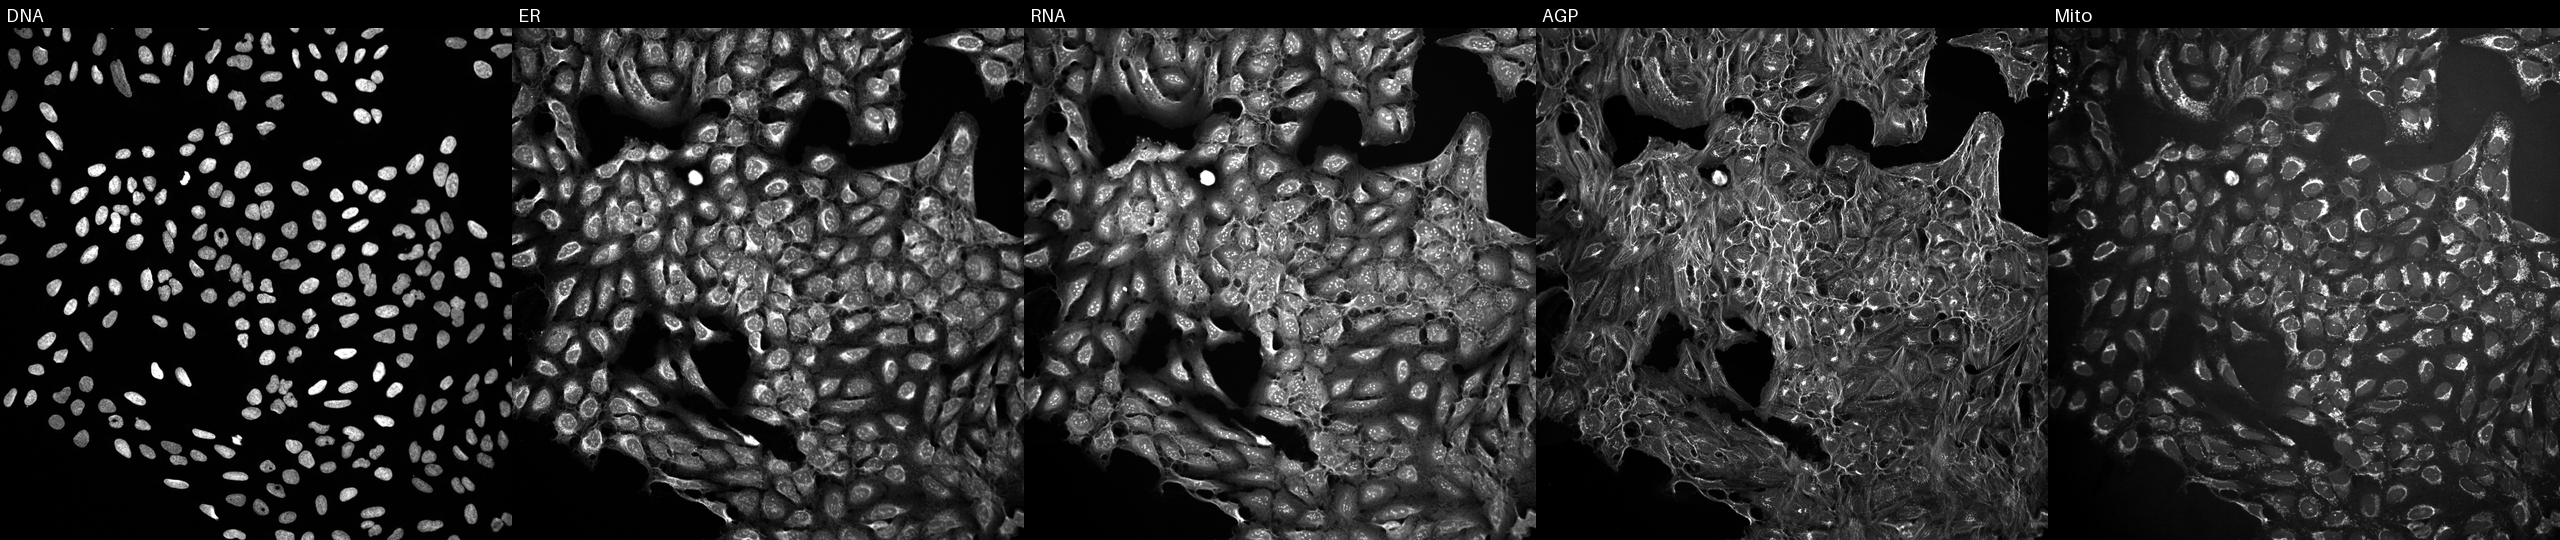
U2OS cells, Cell Painting assay, treated with a small-molecule compound. From left to right: Hoechst 33342, concanavalin A, SYTO 14, phalloidin and WGA, MitoTracker. Each panel is percentile-stretched 16-bit fluorescence.